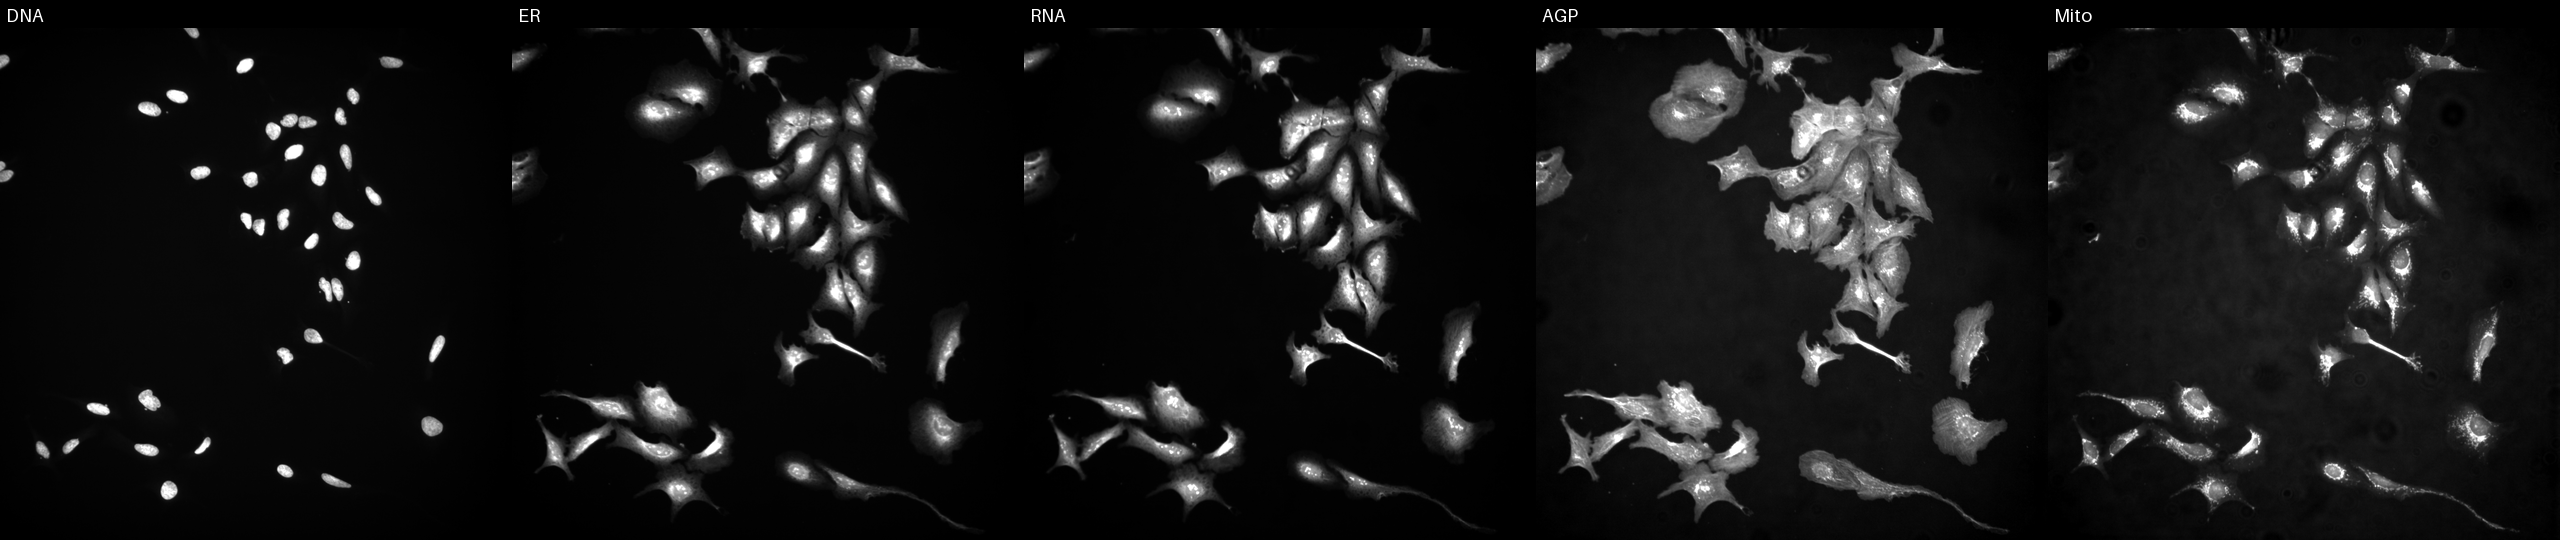
U2OS cells, Cell Painting assay, expressing eGFP (ORF positive control). The five panels, left to right, show Hoechst 33342, concanavalin A, SYTO 14, phalloidin and WGA, MitoTracker. Each panel is percentile-stretched 16-bit fluorescence.